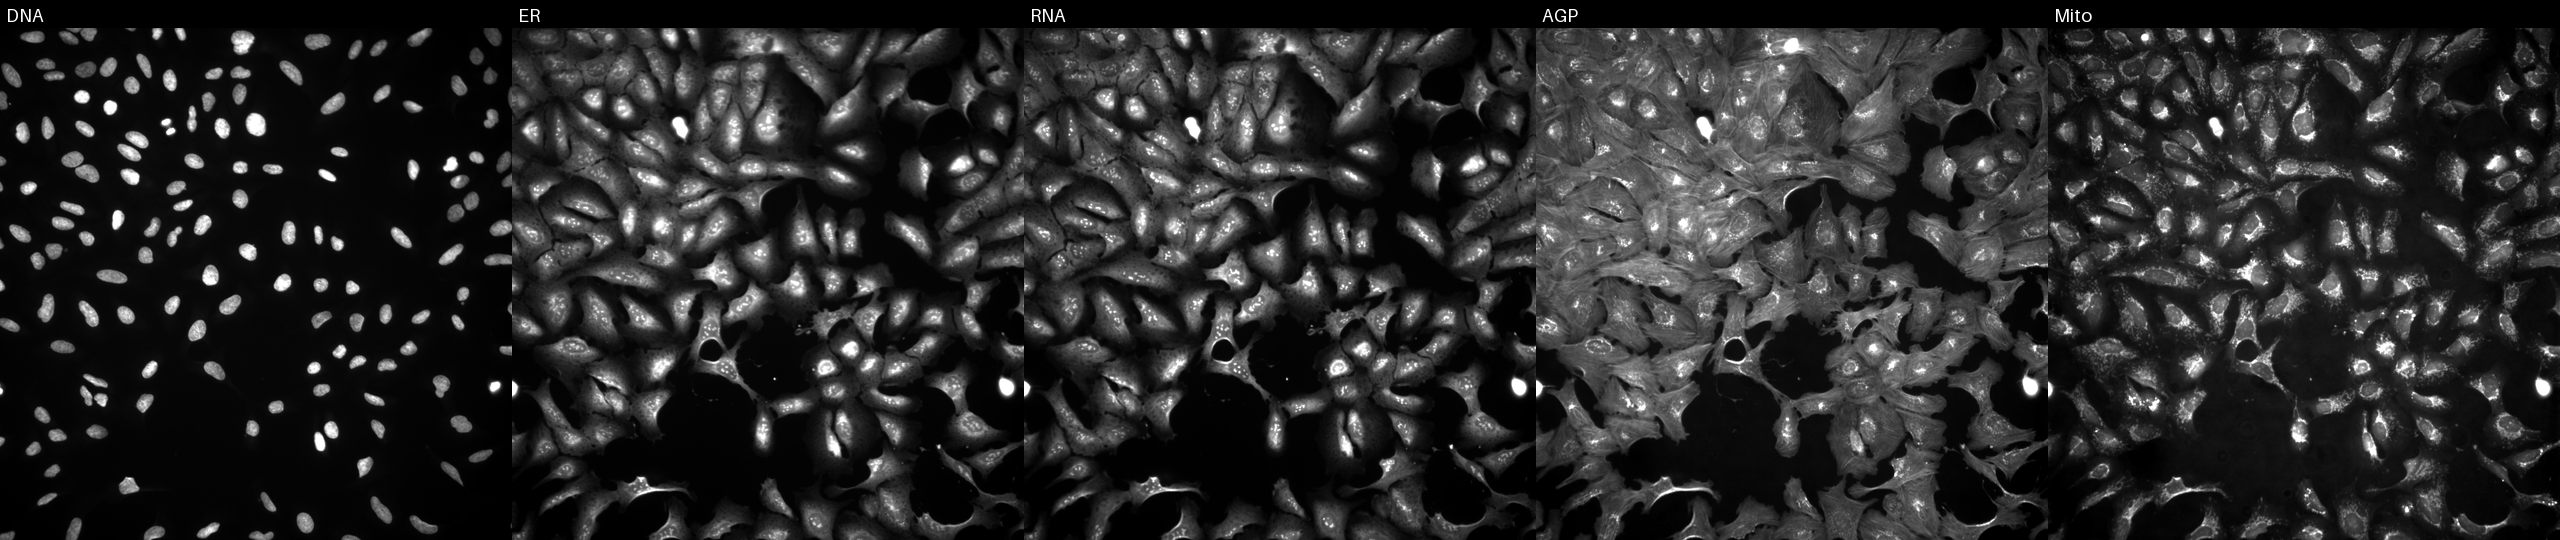
JUMP Cell Painting — ORF plate. U2OS cells in an empty control well (no perturbation). Panels show, left to right, Hoechst 33342, concanavalin A, SYTO 14, phalloidin and WGA, MitoTracker.